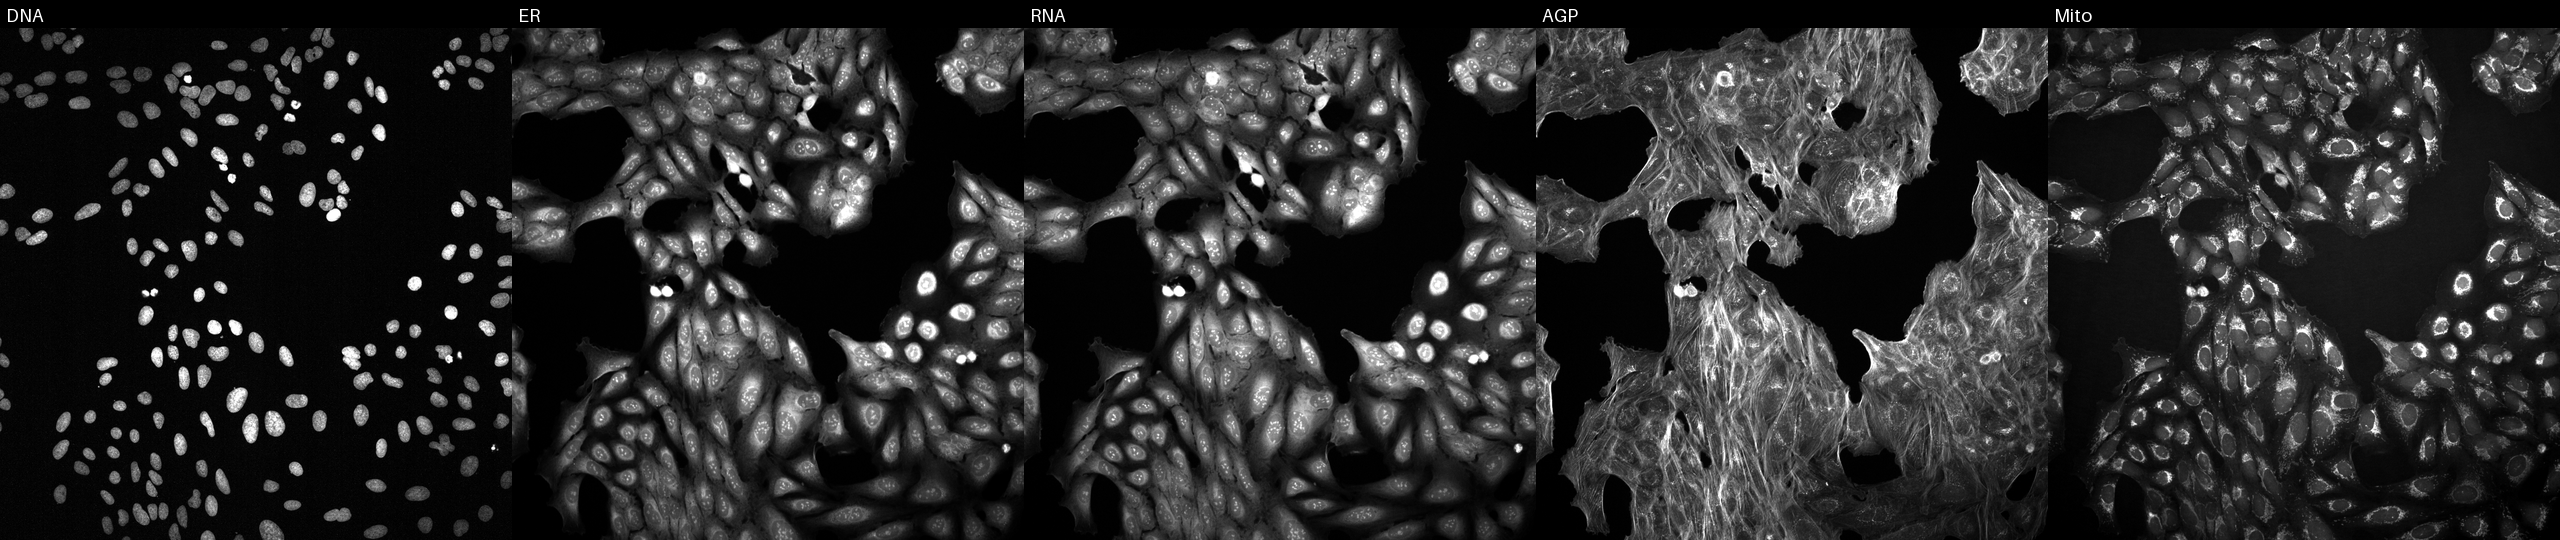
Panels show, left to right, DNA (nuclei); ER (endoplasmic reticulum); RNA (nucleoli and cytoplasmic RNA); AGP (actin cytoskeleton, Golgi, and plasma membrane); Mito (mitochondria). U2OS osteosarcoma cells with an unidentified perturbation (not annotated in JUMP metadata). Cell Painting assay, JUMP-CP dataset. Source 2, plate 1053601756, well P12.